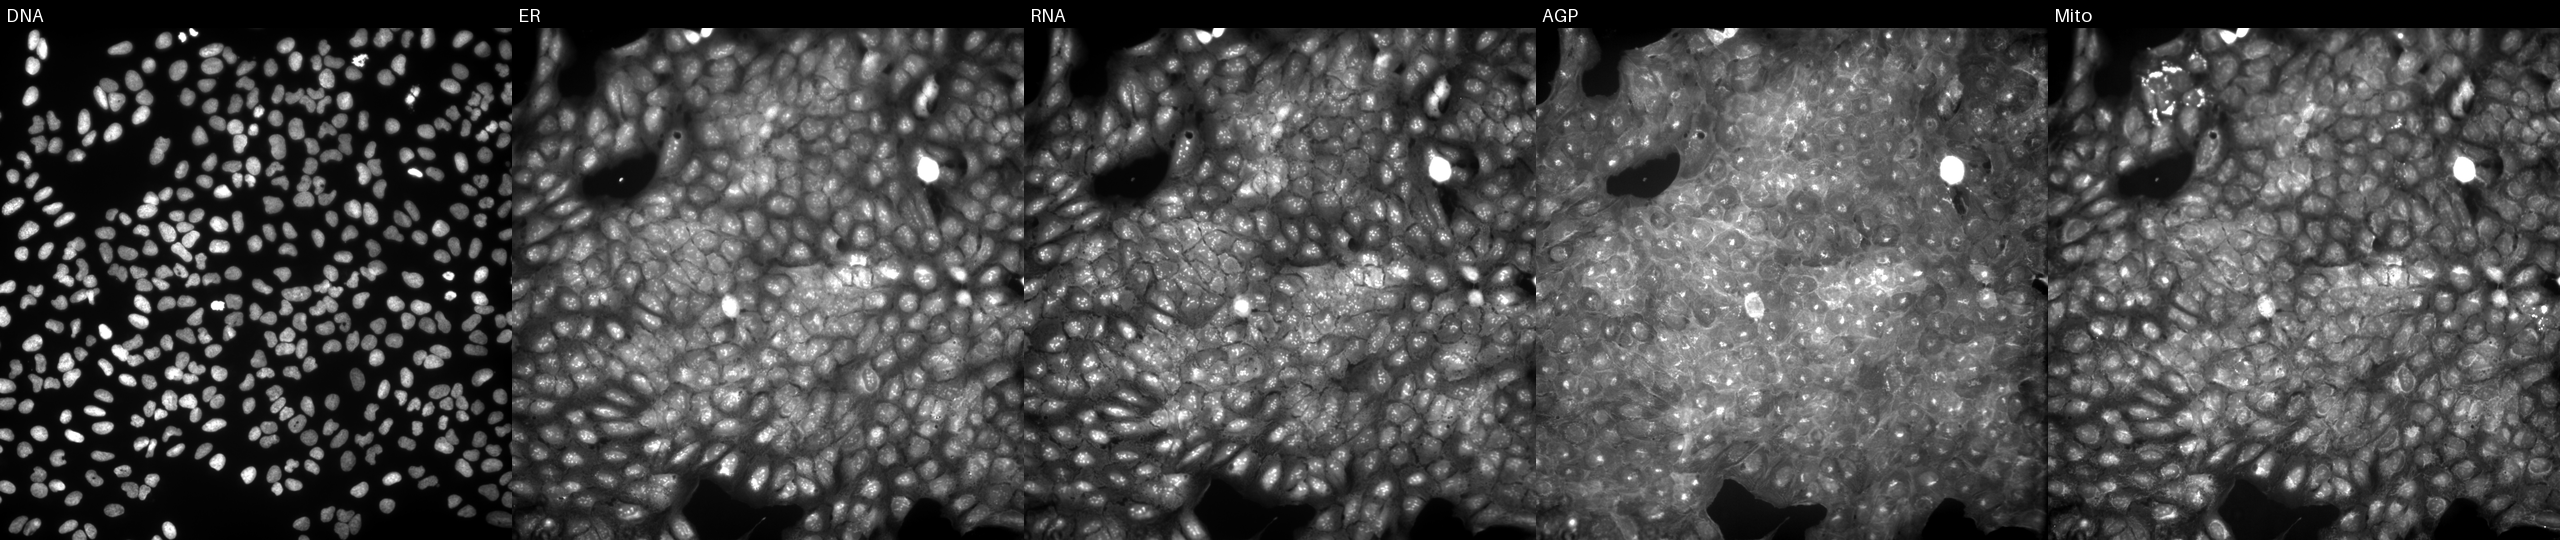
This image strip shows the five Cell Painting channels for a single field of U2OS cells exposed to a small-molecule compound (InChIKey JPEKHOGAZFRRBE-UHFFFAOYSA-N). From left to right: Hoechst 33342, concanavalin A, SYTO 14, phalloidin and WGA, MitoTracker.